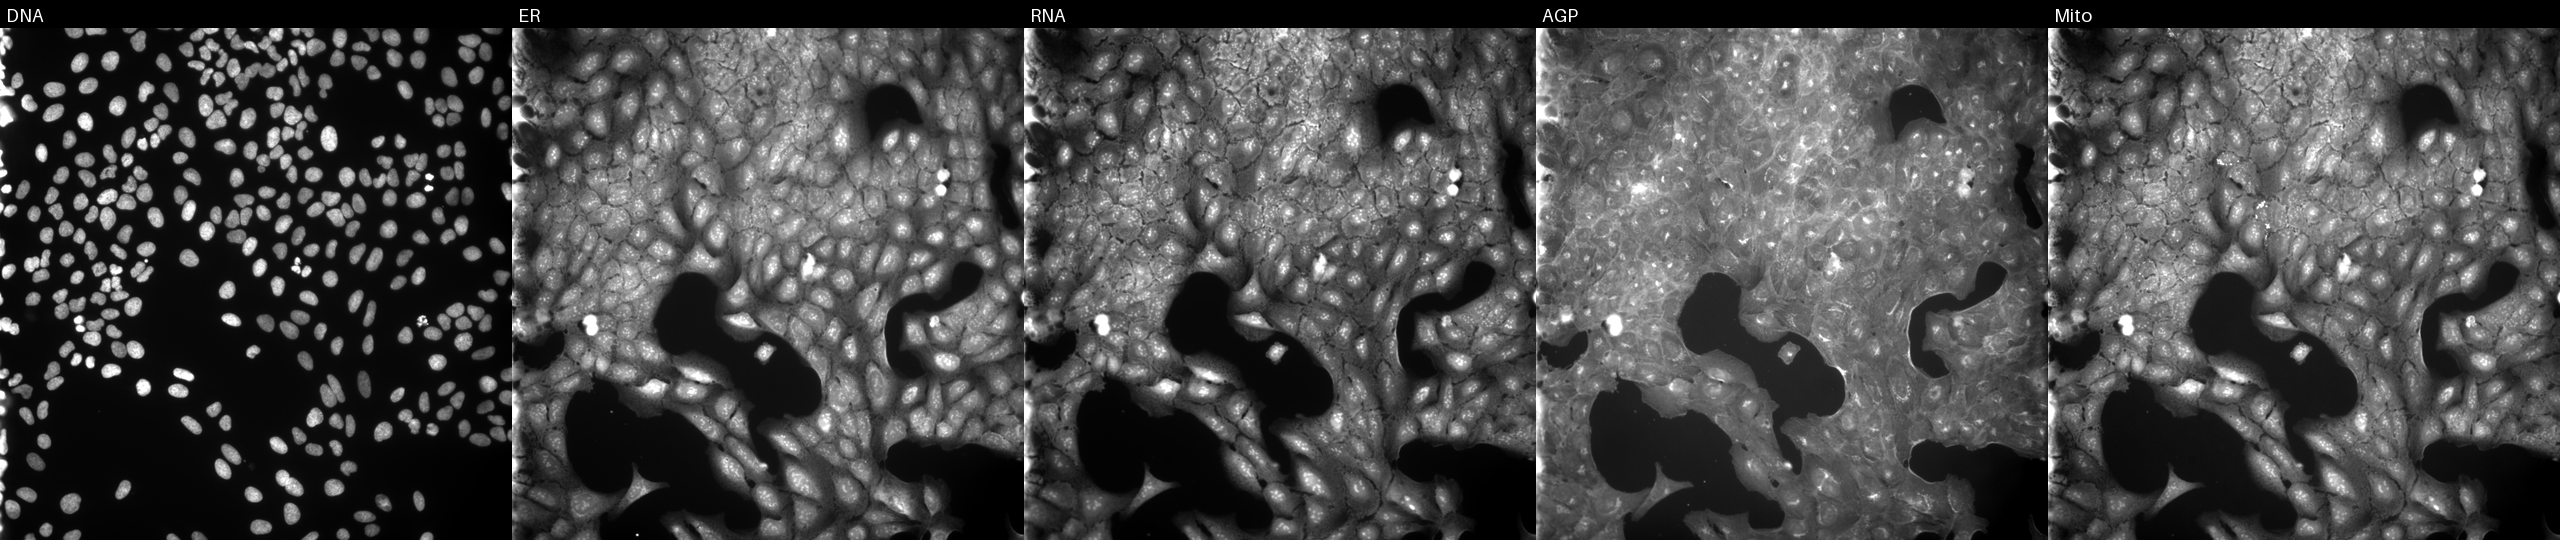
Five-channel Cell Painting image of U2OS cells perturbed with a small-molecule compound [SMILES: NC(=S)NN=C1c2ccccc2-c2ccccc21]. From left to right: DNA, ER, RNA, AGP, and Mito.